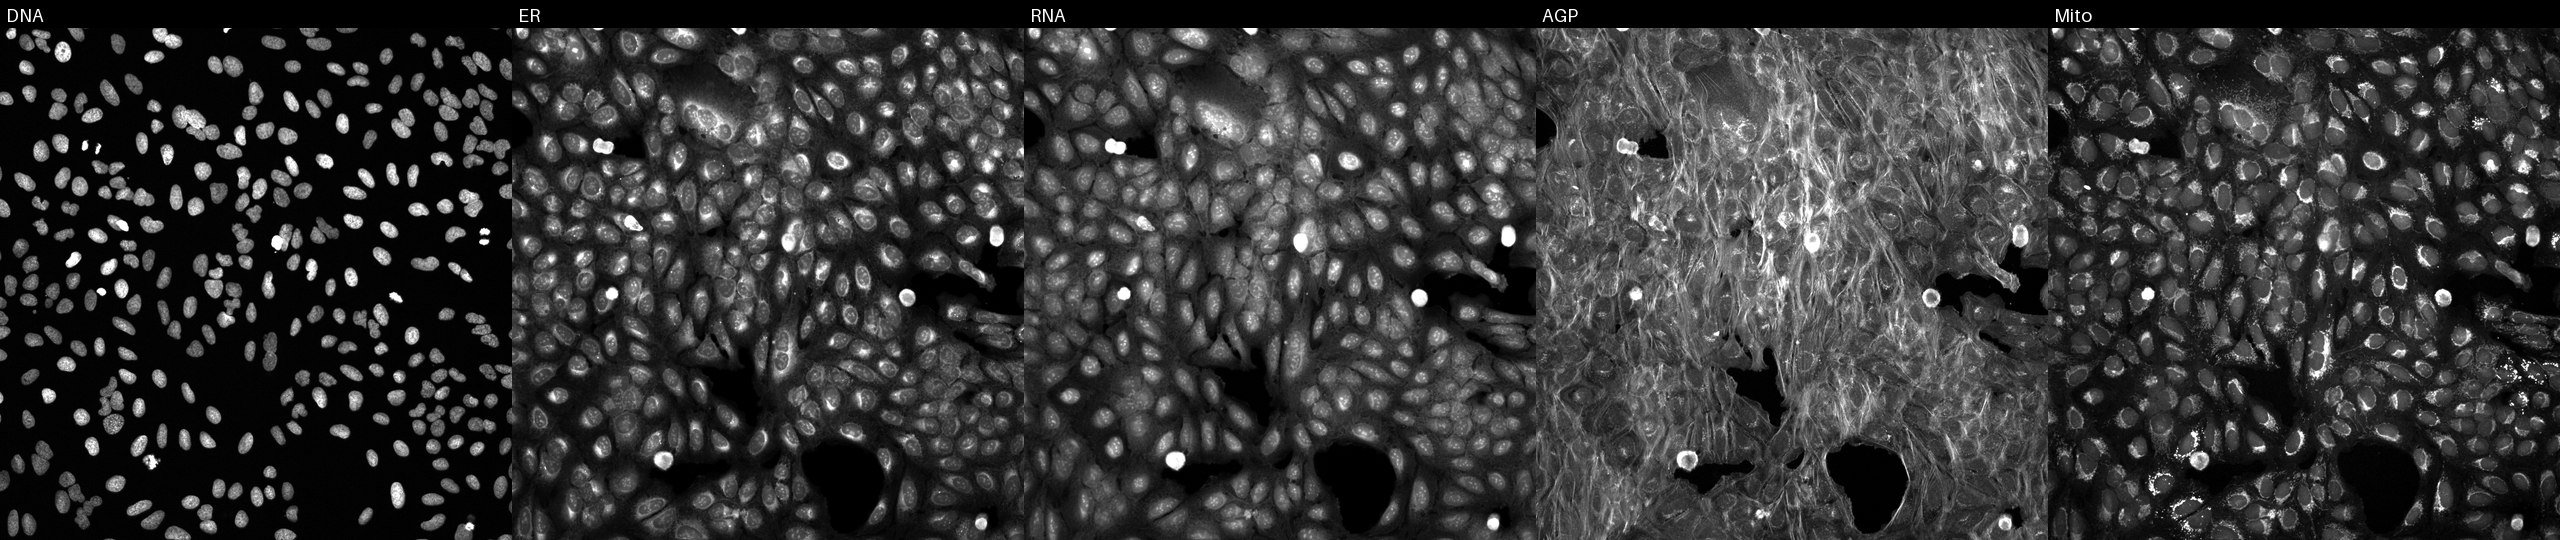
JUMP Cell Painting — TARGET2 plate. U2OS cells exposed to a small-molecule compound (InChIKey LQERMDXPGNOJCT-UHFFFAOYSA-N). The five panels, left to right, show DNA (nuclei); ER (endoplasmic reticulum); RNA (nucleoli and cytoplasmic RNA); AGP (actin cytoskeleton, Golgi, and plasma membrane); Mito (mitochondria). Source 6, plate 110000294901, well I06.